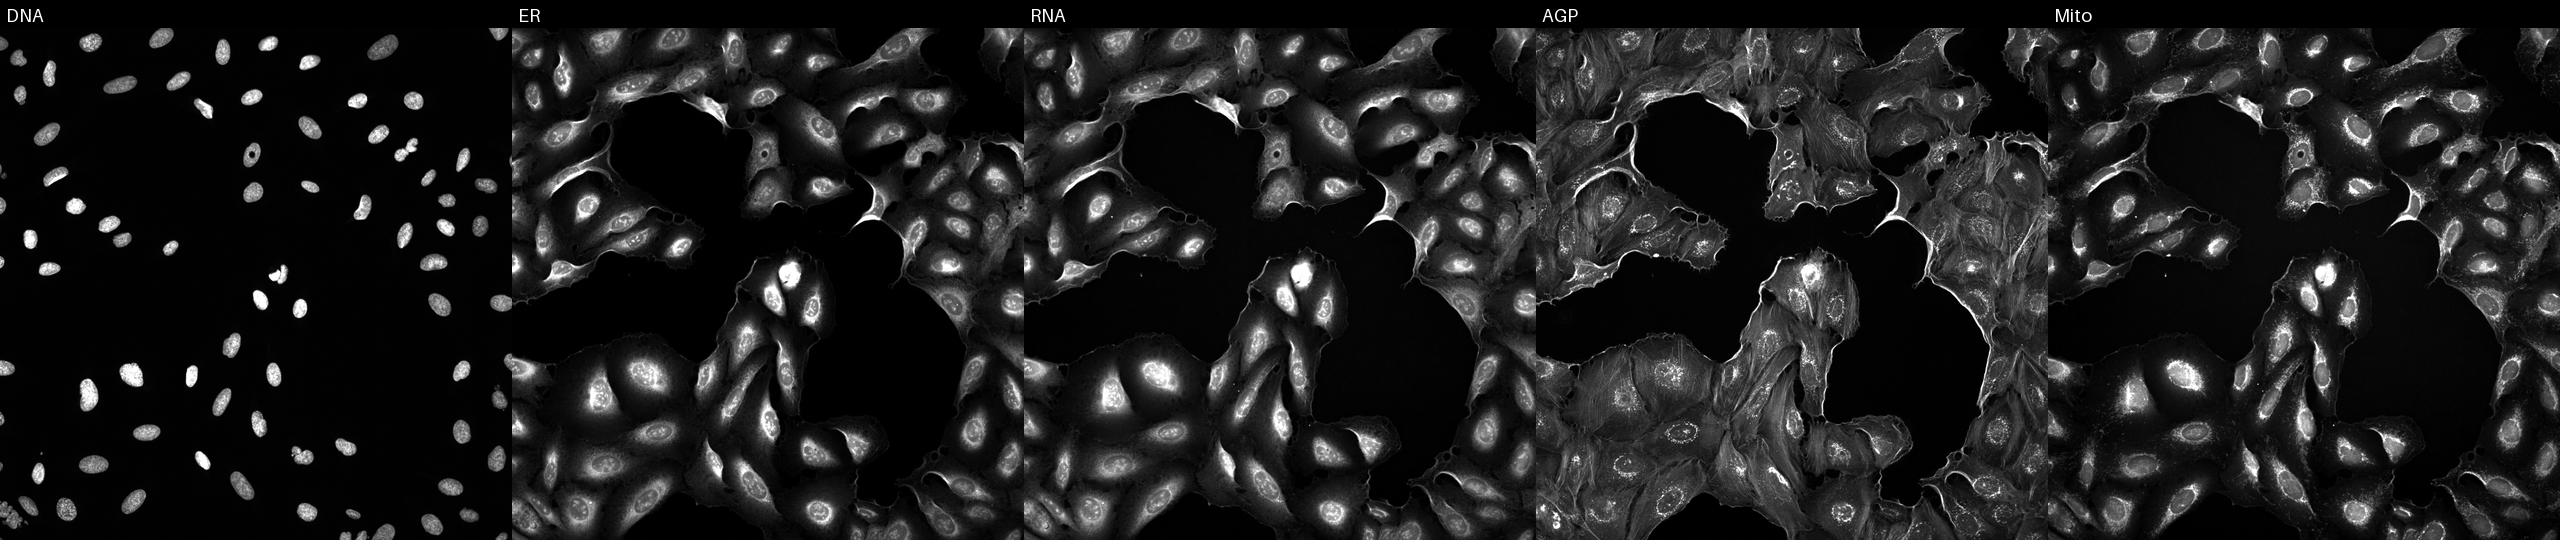
U2OS cells, Cell Painting assay, exposed to a small-molecule compound (InChIKey CAOWNCTTWGSKDO-UHFFFAOYSA-N) (JUMP id JCP2022_009886). Channels (left→right): DNA, ER, RNA, AGP, and Mito. Each panel is percentile-stretched 16-bit fluorescence. Source 5, plate ACPJUM012, well K05.